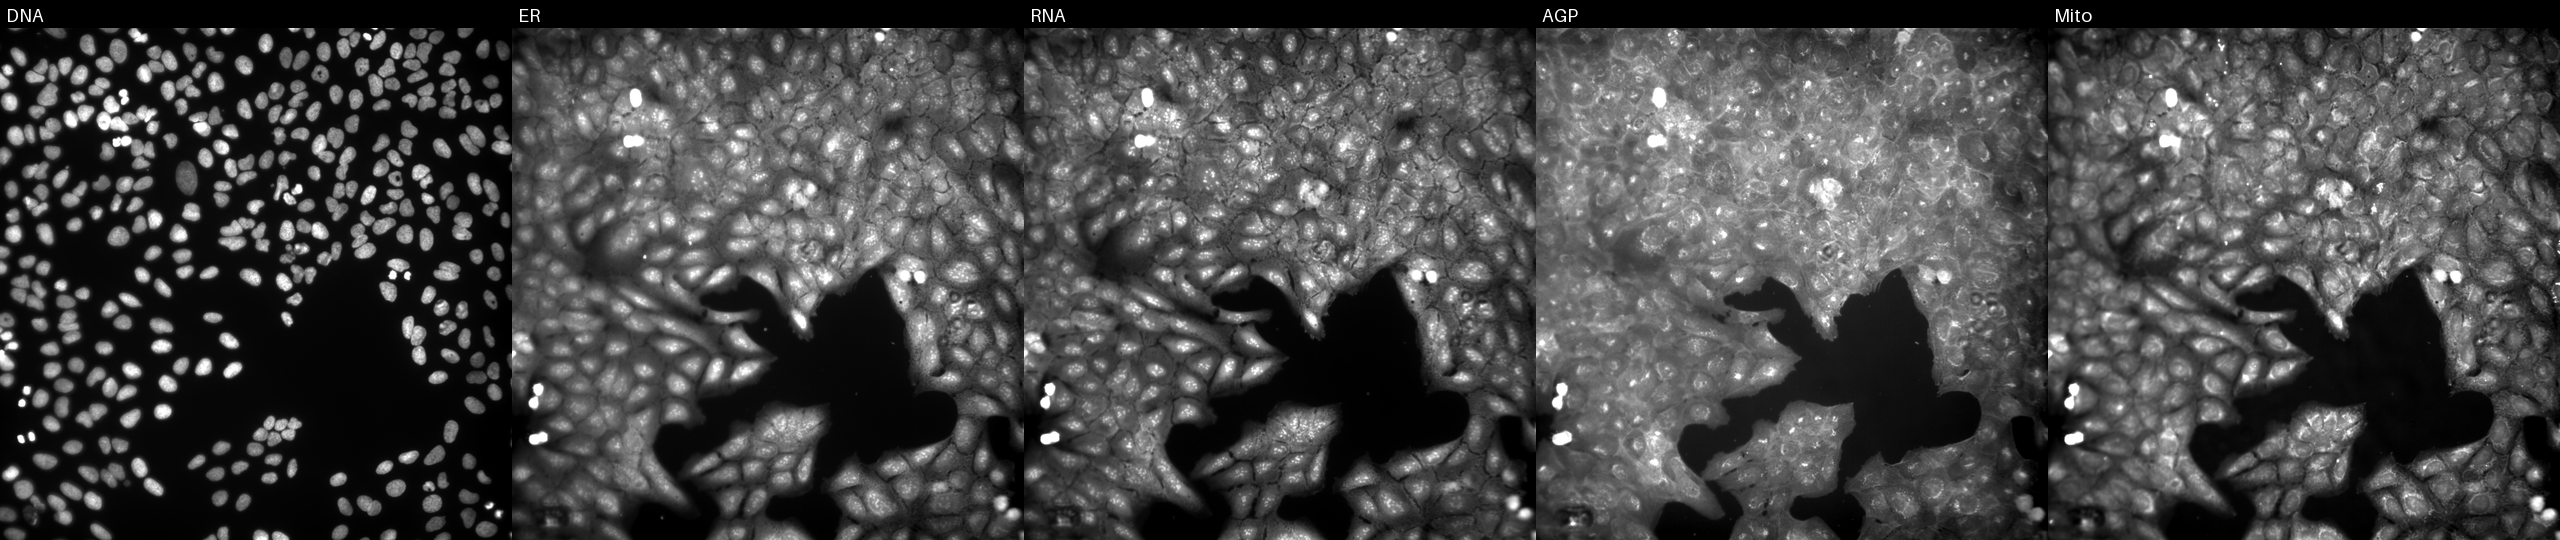
Channels (left→right): DNA, ER, RNA, AGP, and Mito. U2OS osteosarcoma cells treated with a small-molecule compound (InChIKey JXFUPKNFRIURPJ-UHFFFAOYSA-N) (JUMP id JCP2022_042726). Cell Painting assay, JUMP-CP dataset. Source 9, plate GR00003381, well H45.